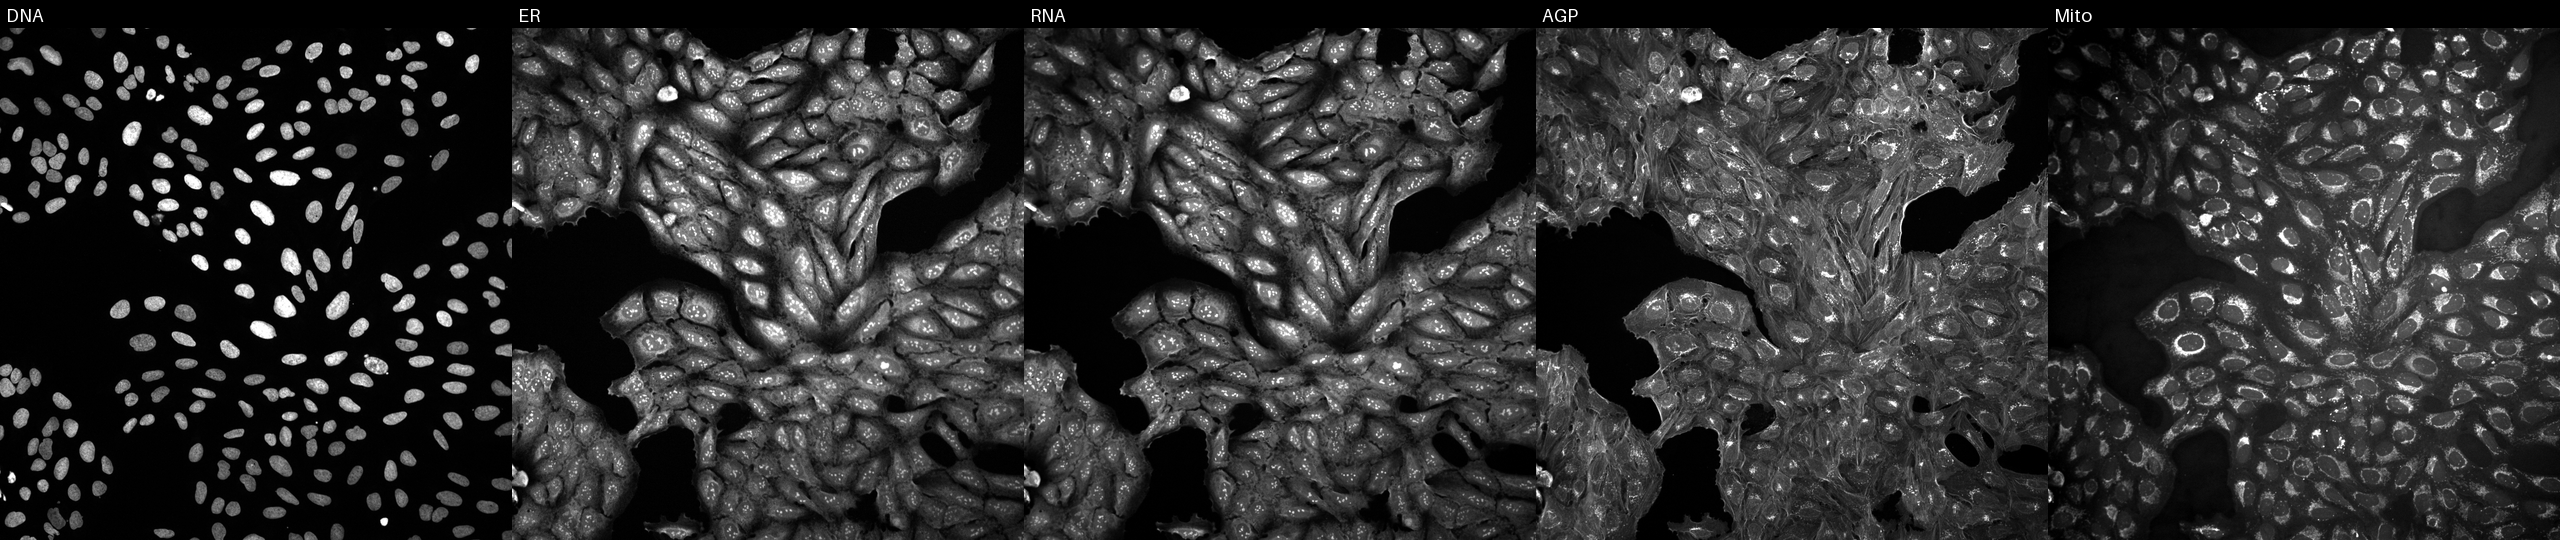
Five-channel Cell Painting image of U2OS cells exposed to a small-molecule compound (InChIKey QZAOGTNRUWDLIR-UHFFFAOYSA-N). The five panels, left to right, show DNA, ER, RNA, AGP, and Mito. Source 10, plate Dest210531-152149, well O10.